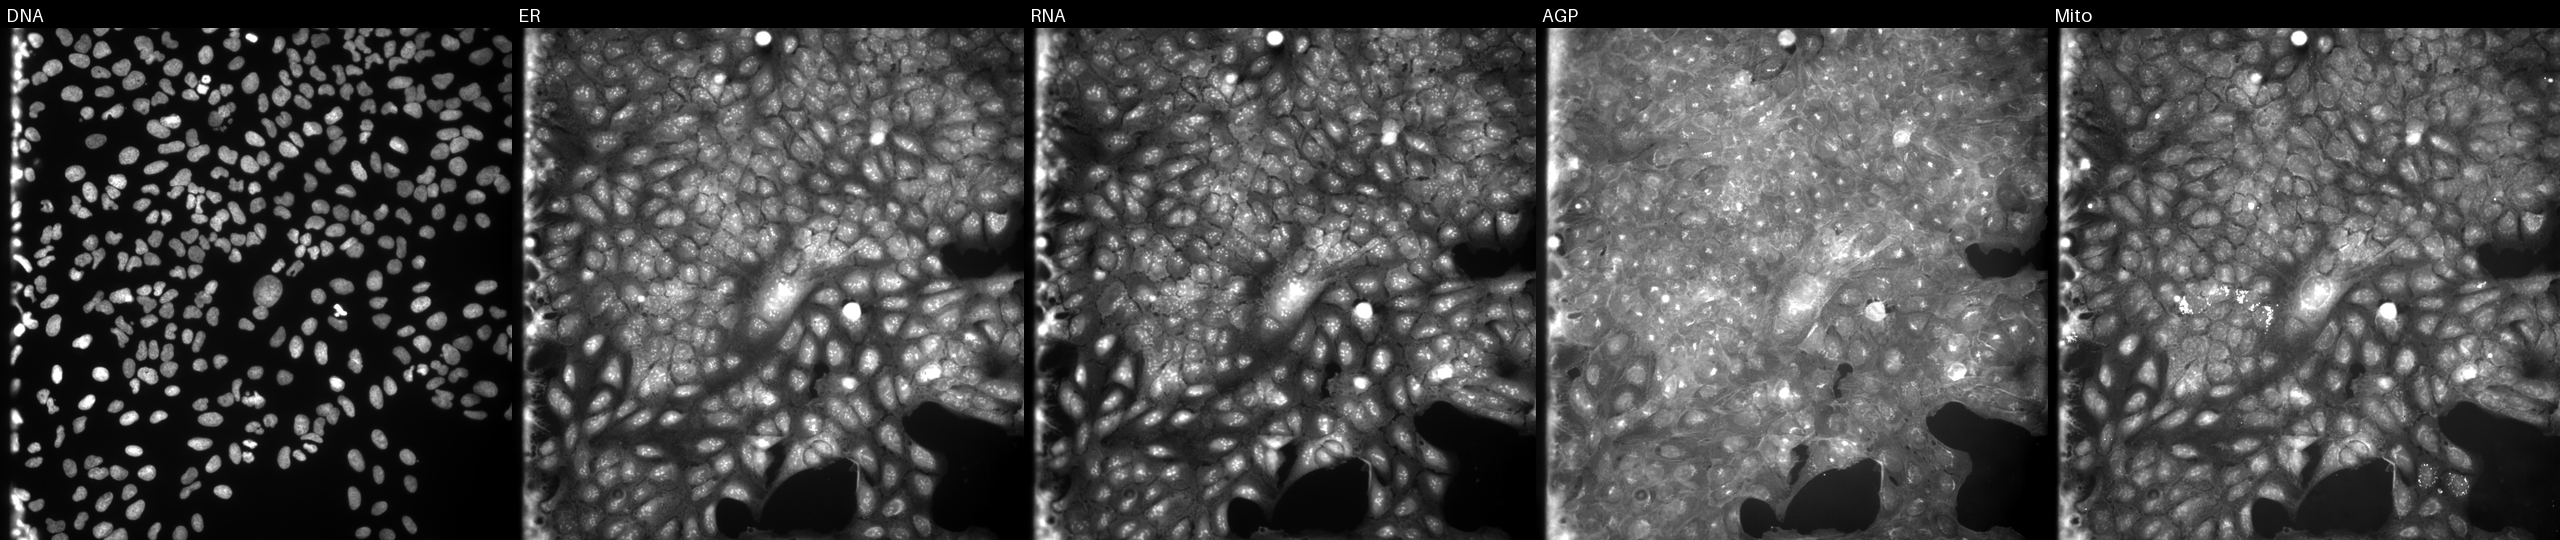
This image strip shows the five Cell Painting channels for a single field of U2OS cells treated with a small-molecule compound (InChIKey HNXGXYPCJMVNQV-UHFFFAOYSA-N) (JUMP id JCP2022_031428). From left to right: DNA, ER, RNA, AGP, and Mito.